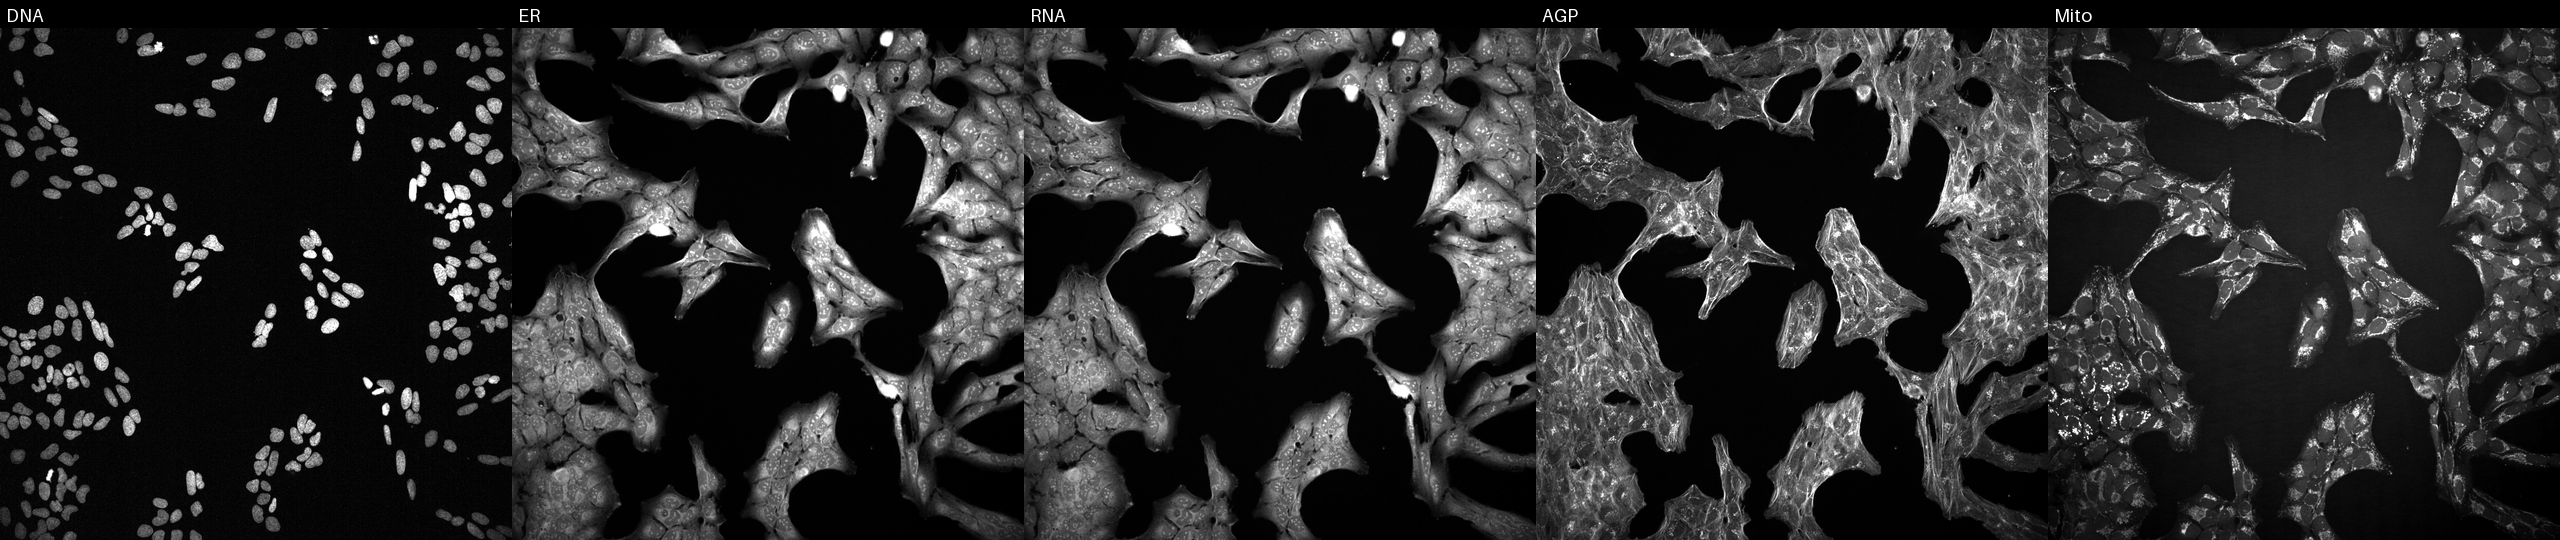
U2OS cells, Cell Painting assay, exposed to a small-molecule compound (InChIKey CDMGBJANTYXAIV-UHFFFAOYSA-N) [SMILES: C[S+]([O-])c1ccc(-c2nc(-c3ccc(F)cc3)c(-c3ccncc3)[nH]2)cc1]. Channels (left→right): DNA, ER, RNA, AGP, and Mito. Each panel is percentile-stretched 16-bit fluorescence. Source 2, plate 1053600674, well K17.